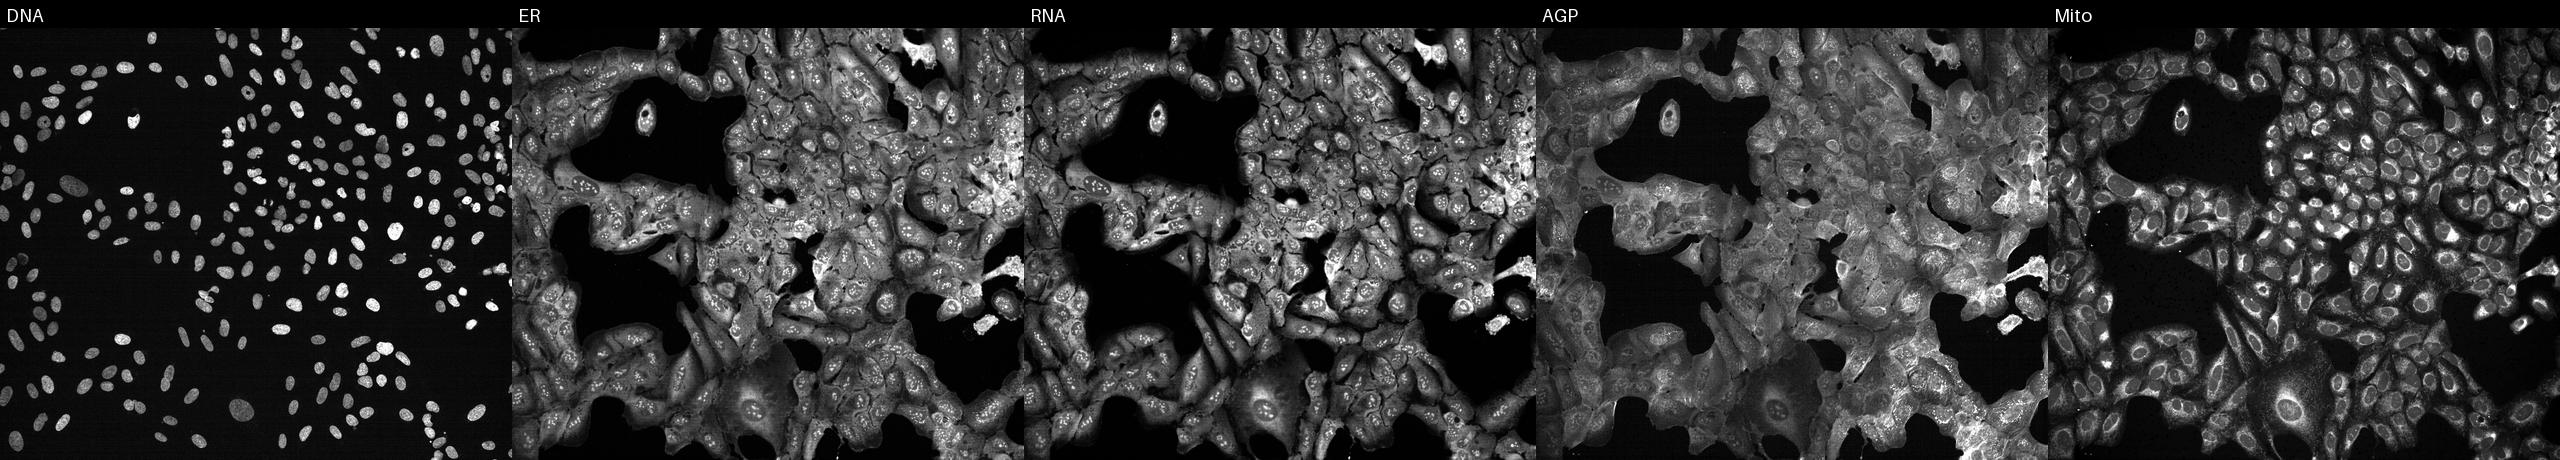
U2OS cells, Cell Painting assay, with DDX18 knocked out by CRISPR. Channels (left→right): DNA, ER, RNA, AGP, and Mito. Each panel is percentile-stretched 16-bit fluorescence. Source 13, plate CP-CC9-R2-01, well J06.